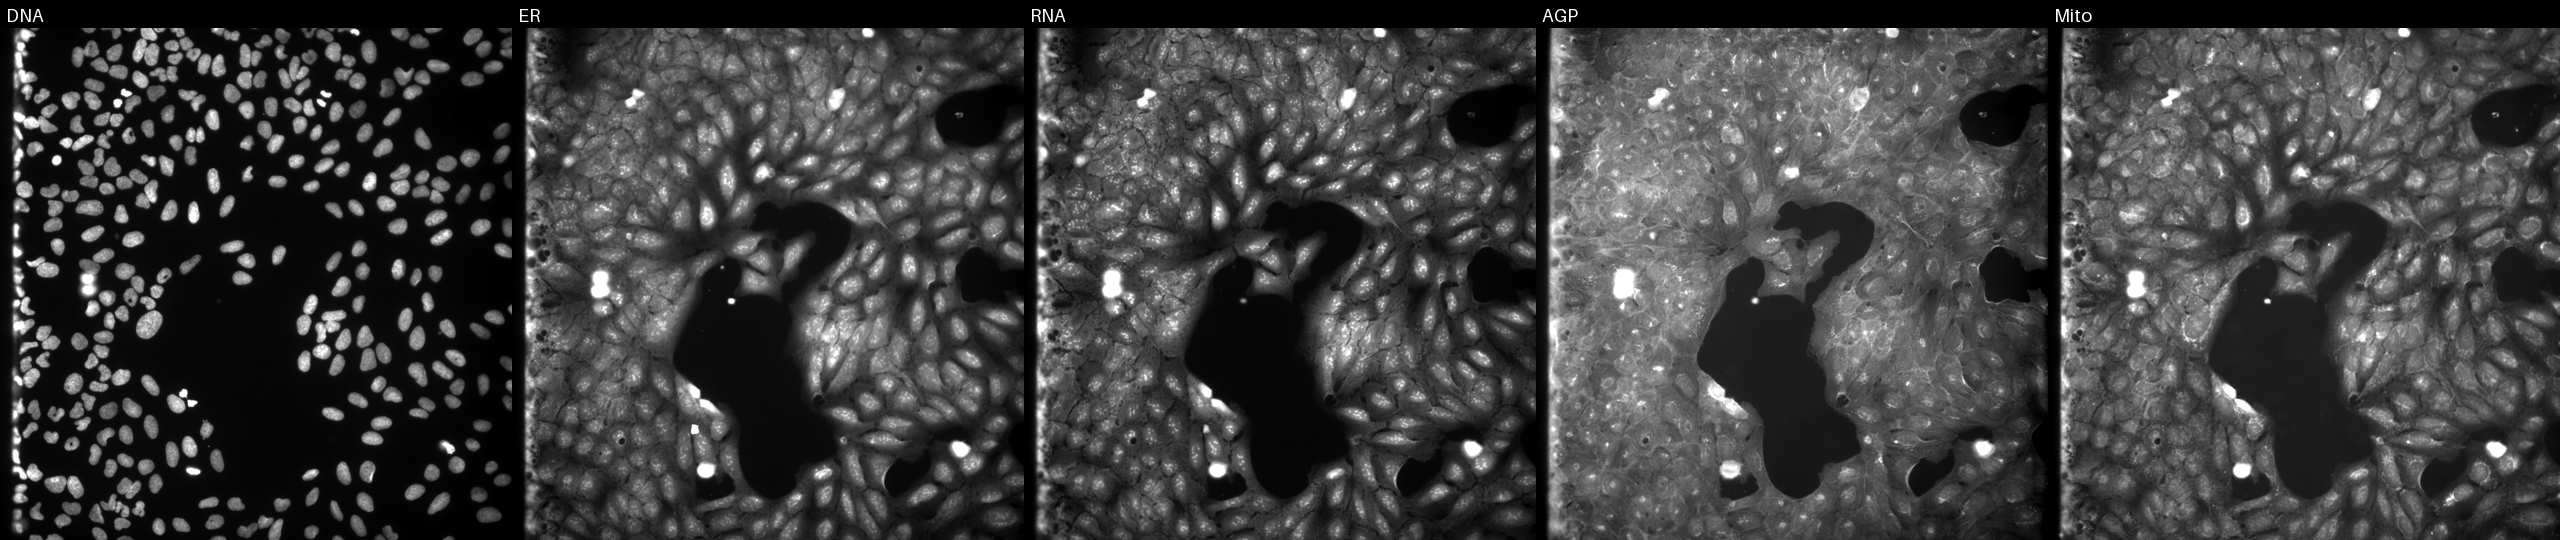
U2OS cells, Cell Painting assay, perturbed with a small-molecule compound (InChIKey XNTWTJPFGLIYBA-UHFFFAOYSA-N) (JUMP id JCP2022_104844). Channels (left→right): Hoechst 33342, concanavalin A, SYTO 14, phalloidin and WGA, MitoTracker. Each panel is percentile-stretched 16-bit fluorescence. Source 9, plate GR00003382, well G14.